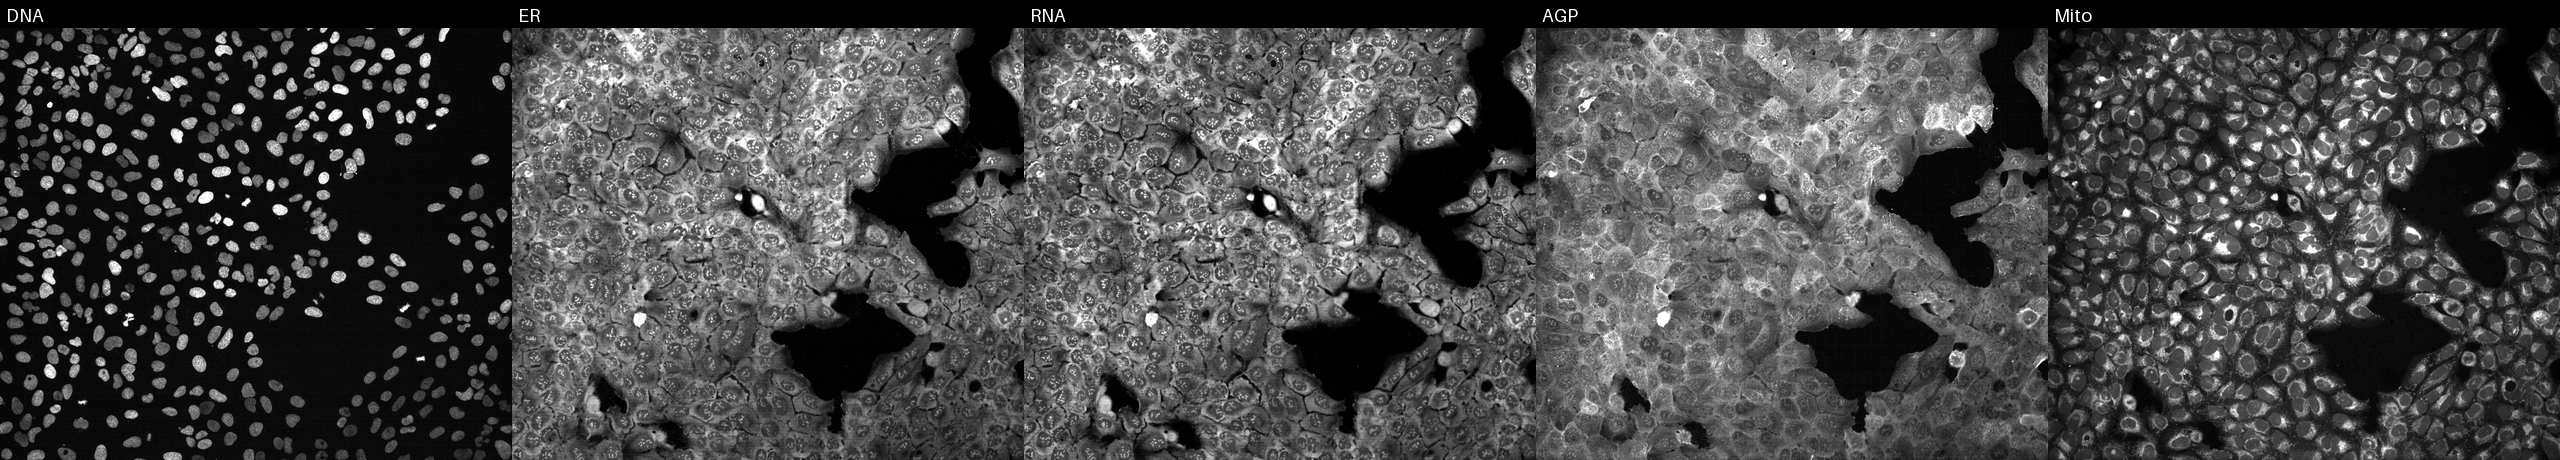
Five-channel Cell Painting image of U2OS cells with PPT1 knocked out by CRISPR (JUMP id JCP2022_805479). From left to right: Hoechst 33342, concanavalin A, SYTO 14, phalloidin and WGA, MitoTracker.